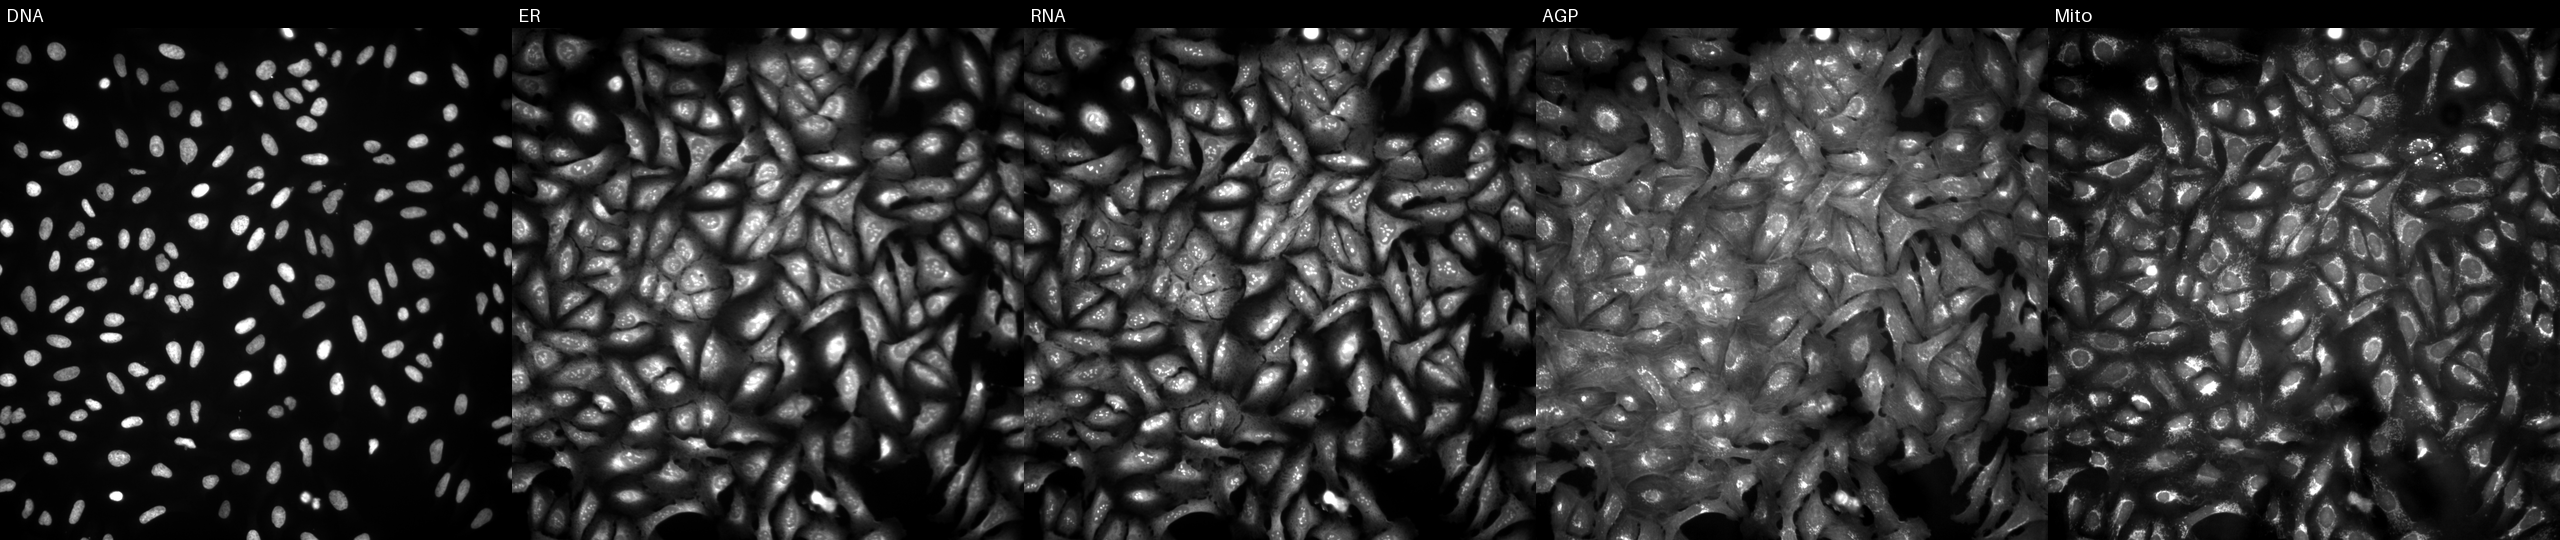
Five-channel Cell Painting image of U2OS cells overexpressing POT1 via ORF transduction (JUMP id JCP2022_902705). The five panels, left to right, show Hoechst 33342, concanavalin A, SYTO 14, phalloidin and WGA, MitoTracker.